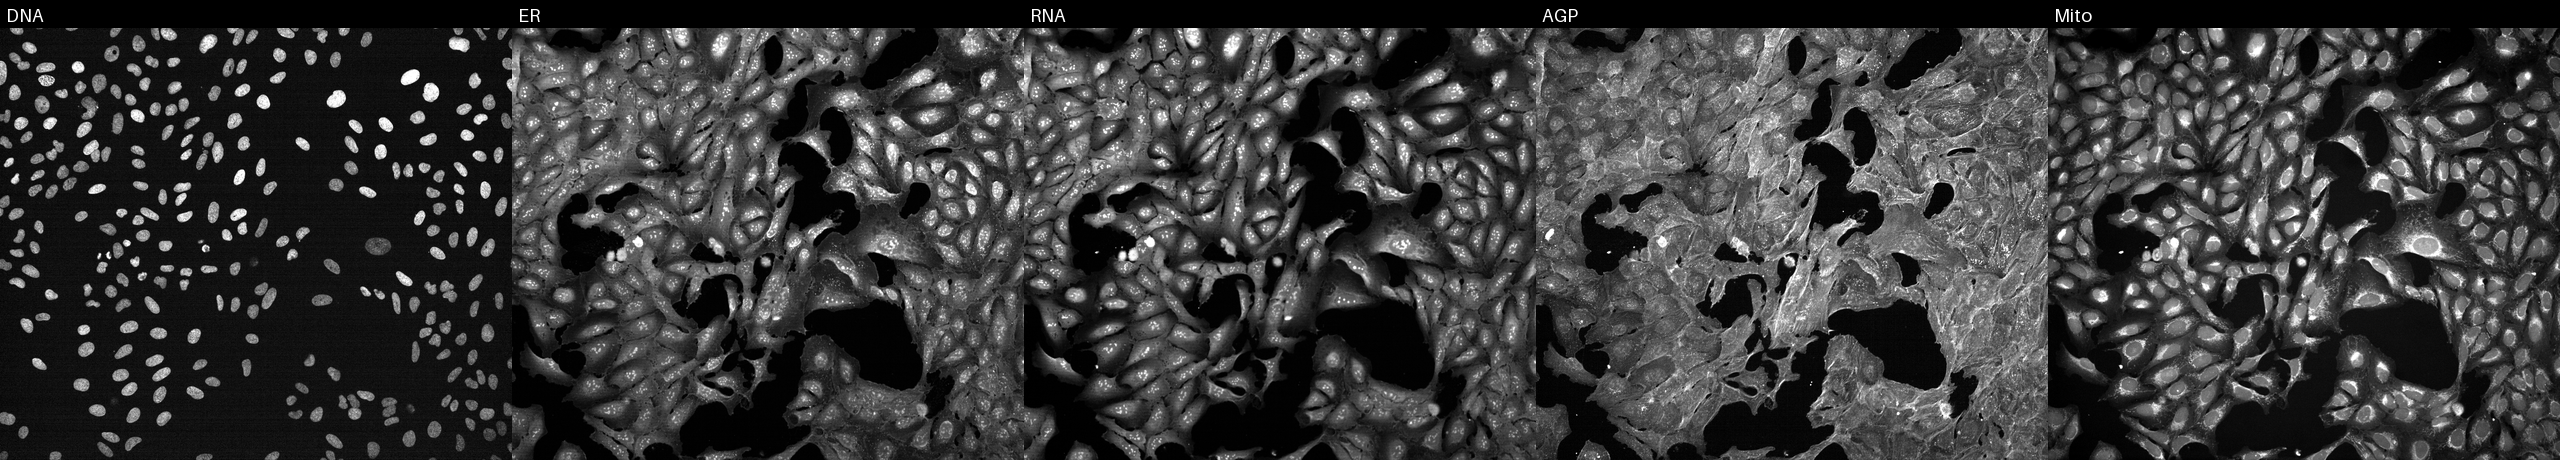
This image strip shows the five Cell Painting channels for a single field of U2OS cells exposed to a small-molecule compound (JUMP id JCP2022_075916). From left to right: DNA, ER, RNA, AGP, and Mito.